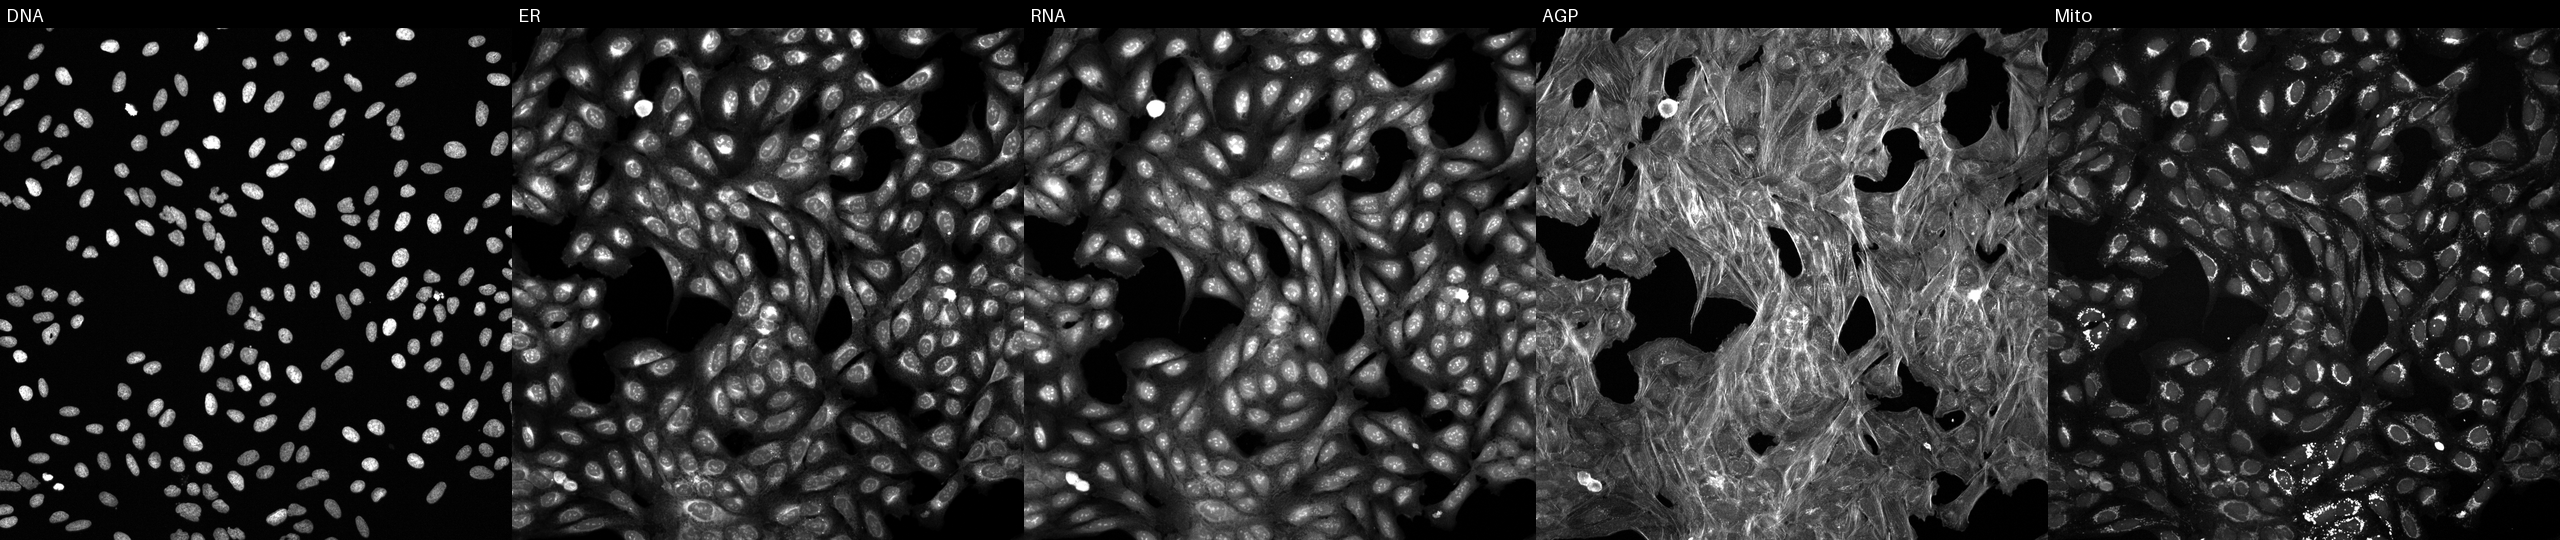
This image strip shows the five Cell Painting channels for a single field of U2OS cells treated with a small-molecule compound (InChIKey IGUGPXBOXUANHO-UHFFFAOYSA-N). Channels (left→right): Hoechst 33342, concanavalin A, SYTO 14, phalloidin and WGA, MitoTracker. Source 6, plate 110000293082, well J04.